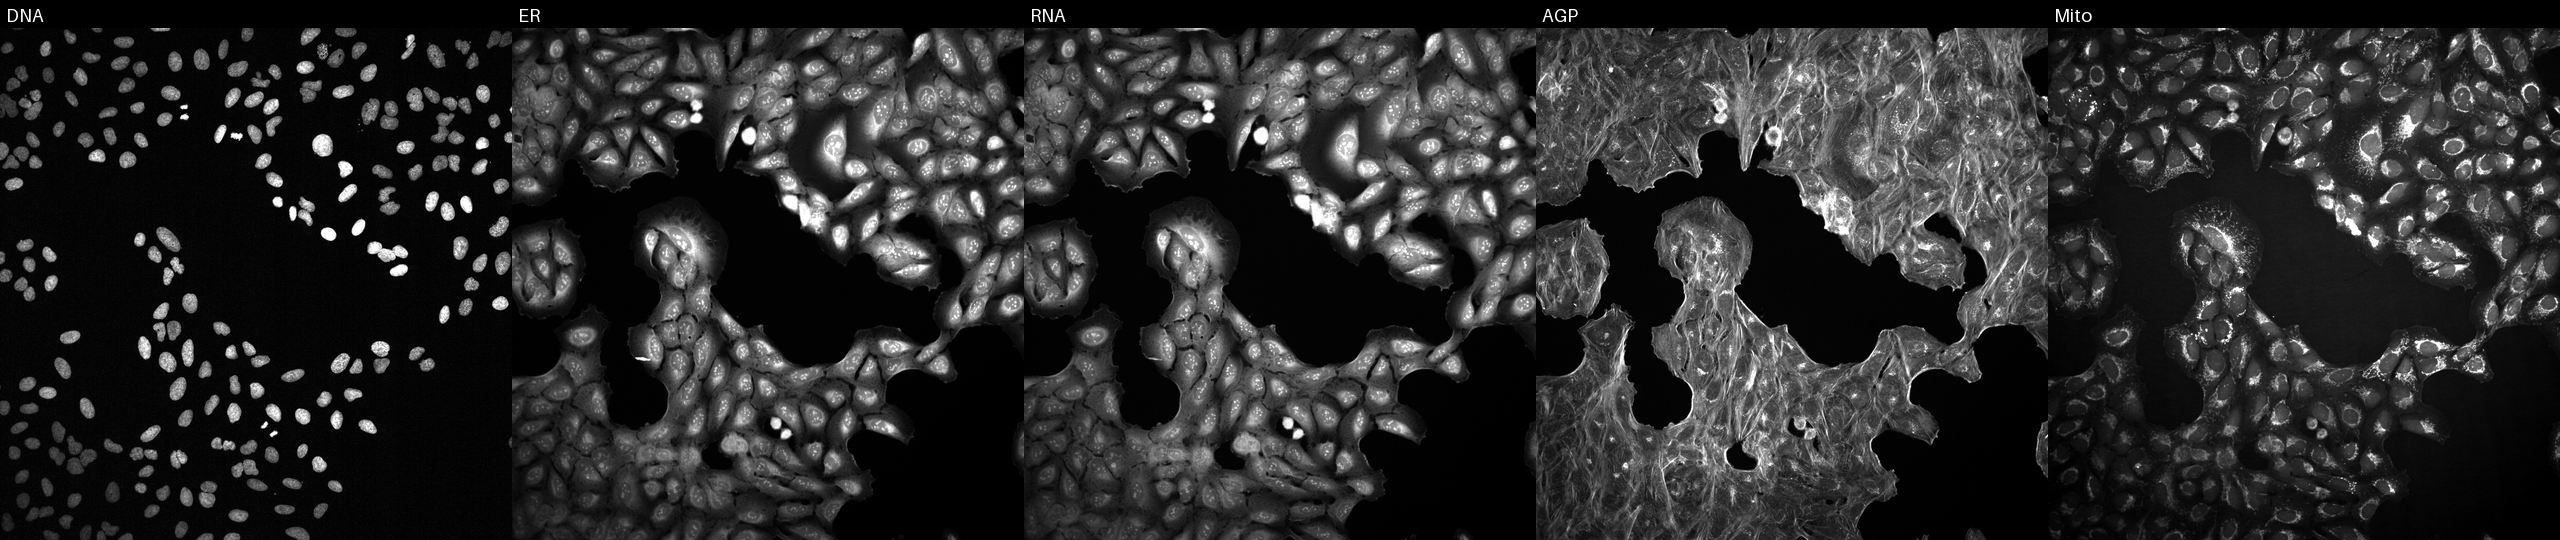
High-content fluorescence microscopy (Cell Painting). Cell line: U2OS. Perturbation: treated with a small-molecule compound (JUMP id JCP2022_039785). Channels (left→right): DNA (nuclei); ER (endoplasmic reticulum); RNA (nucleoli and cytoplasmic RNA); AGP (actin cytoskeleton, Golgi, and plasma membrane); Mito (mitochondria).